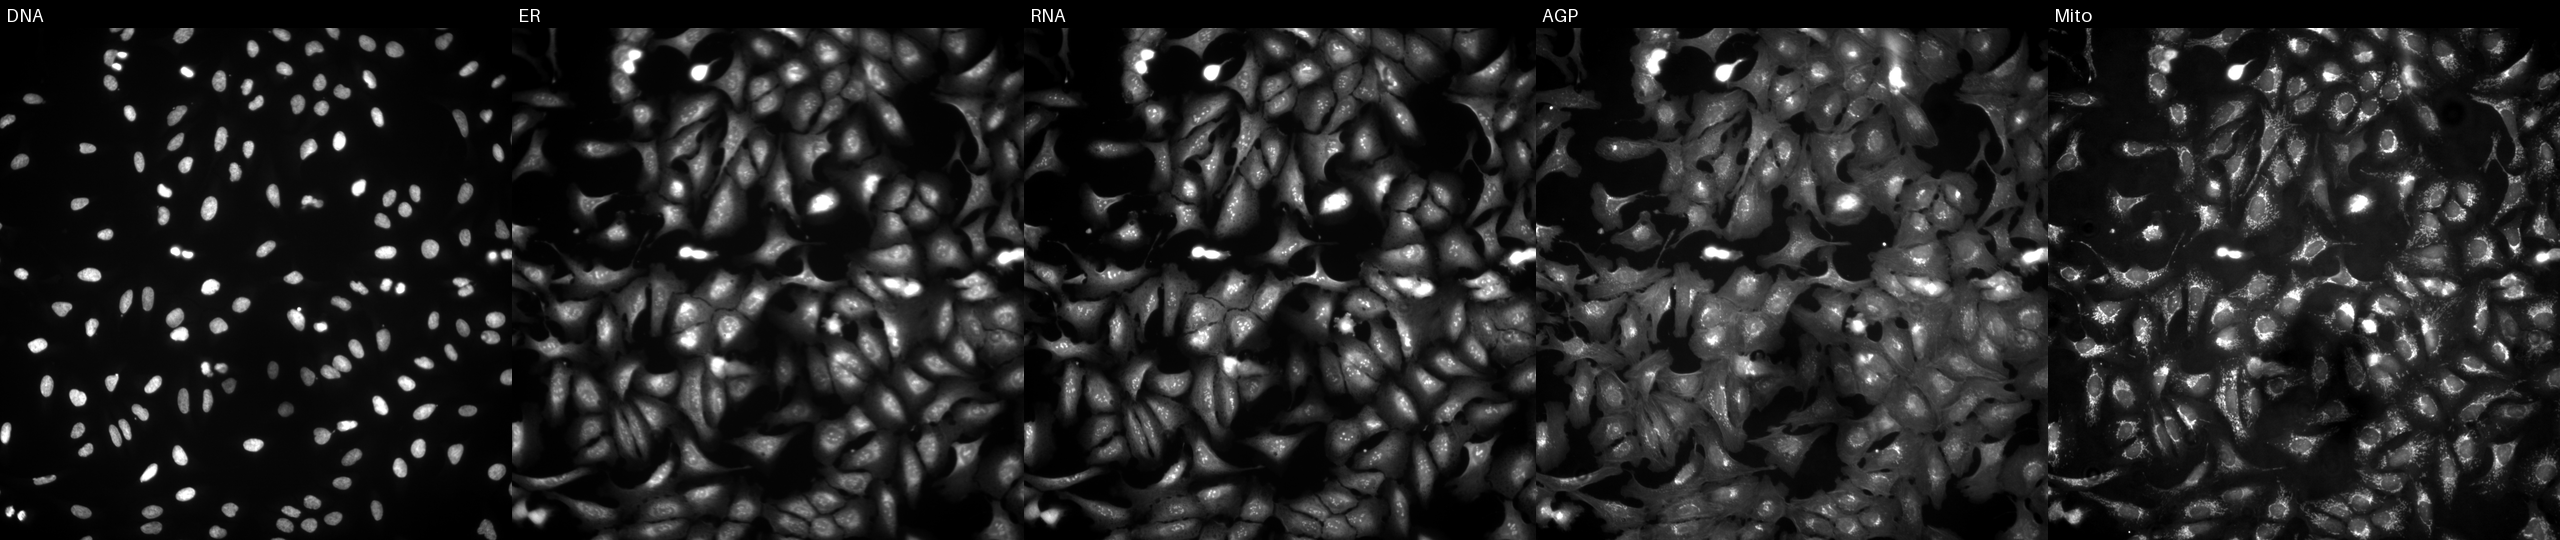
JUMP Cell Painting — ORF plate. U2OS cells overexpressing NRSN2 via ORF transduction (JUMP id JCP2022_903905). From left to right: DNA, ER, RNA, AGP, and Mito. Source 4, plate BR00124790, well G01.